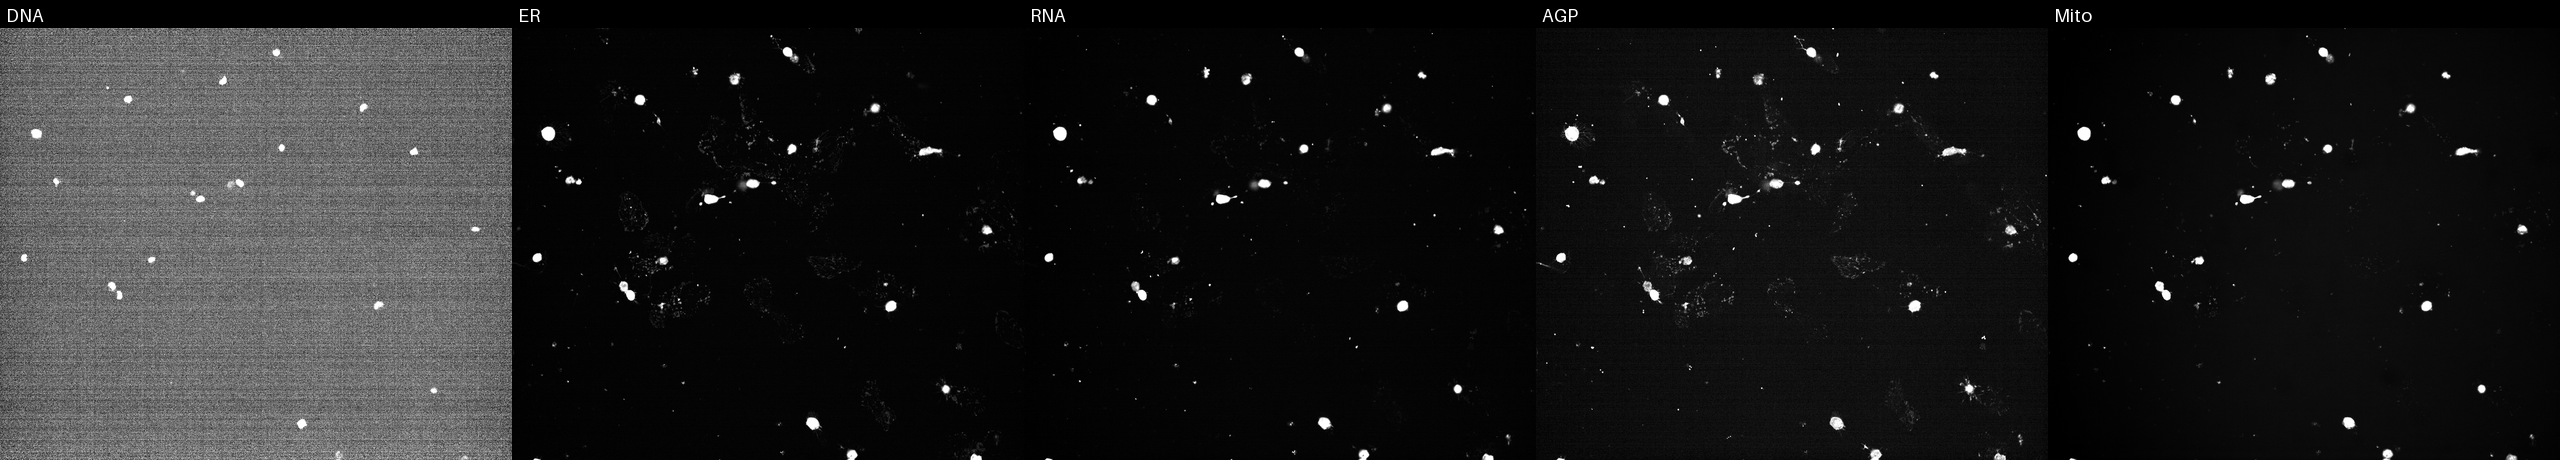
U2OS cells, Cell Painting assay, exposed to a small-molecule compound (InChIKey PKCYYPHSCUSQDK-UHFFFAOYSA-N) [SMILES: Cc1ccc(C=C2CNCC(=Cc3ccc(C)cc3)C2=O)cc1]. The five panels, left to right, show DNA (nuclei); ER (endoplasmic reticulum); RNA (nucleoli and cytoplasmic RNA); AGP (actin cytoskeleton, Golgi, and plasma membrane); Mito (mitochondria). Each panel is percentile-stretched 16-bit fluorescence. Source 7, plate CP1-SC1-25, well G18.